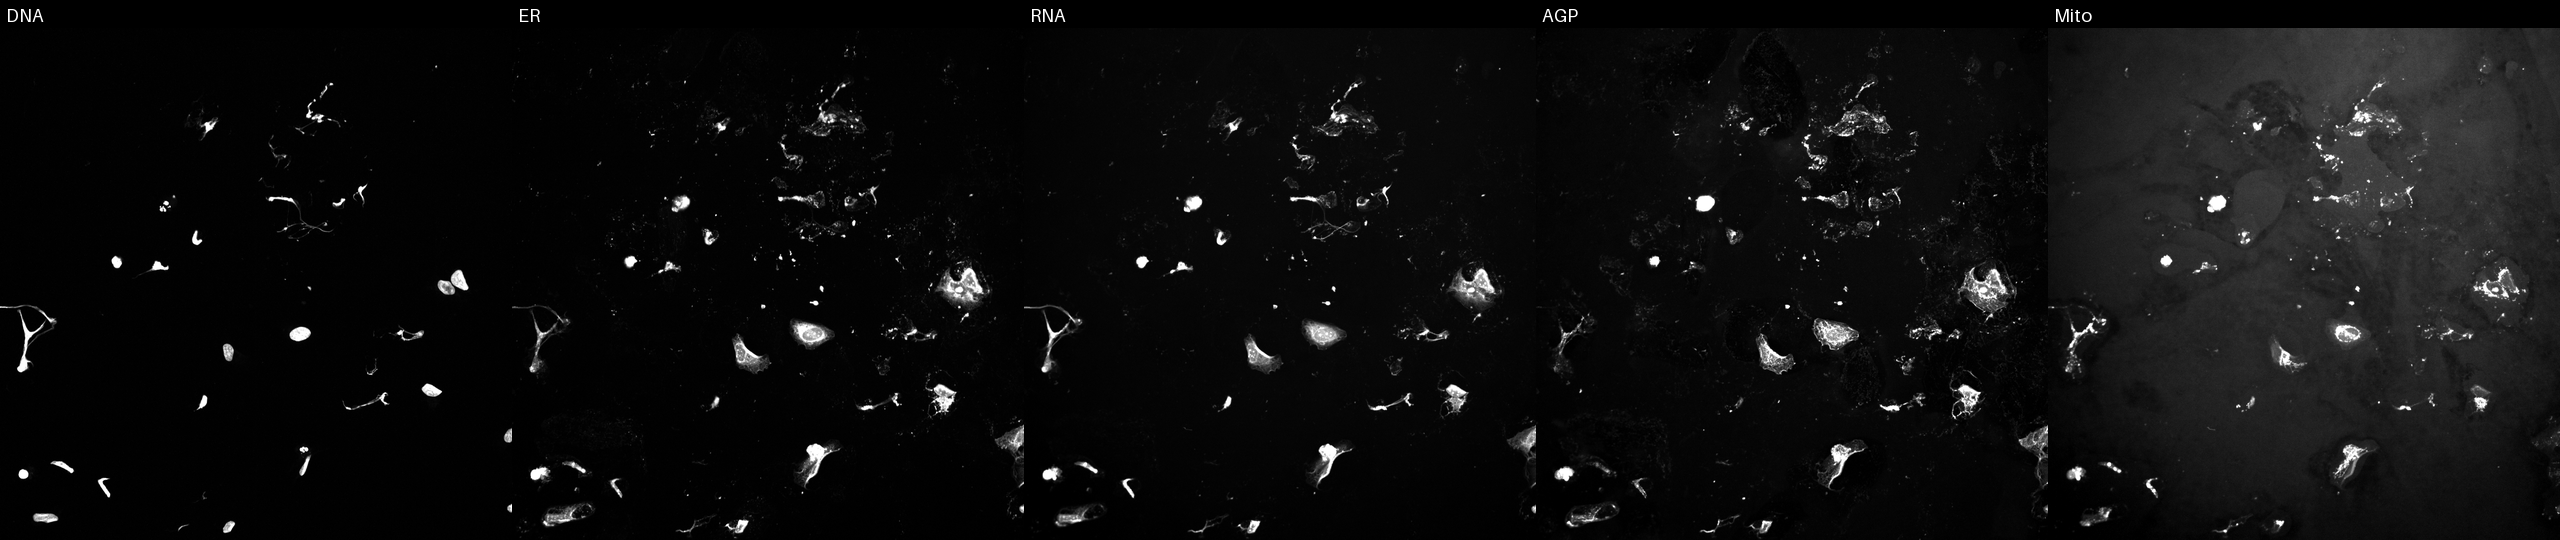
Five-channel Cell Painting image of U2OS cells treated with a small-molecule compound (JUMP id JCP2022_080920). The five panels, left to right, show DNA (nuclei); ER (endoplasmic reticulum); RNA (nucleoli and cytoplasmic RNA); AGP (actin cytoskeleton, Golgi, and plasma membrane); Mito (mitochondria). Source 10, plate Dest210803-153958, well D13.